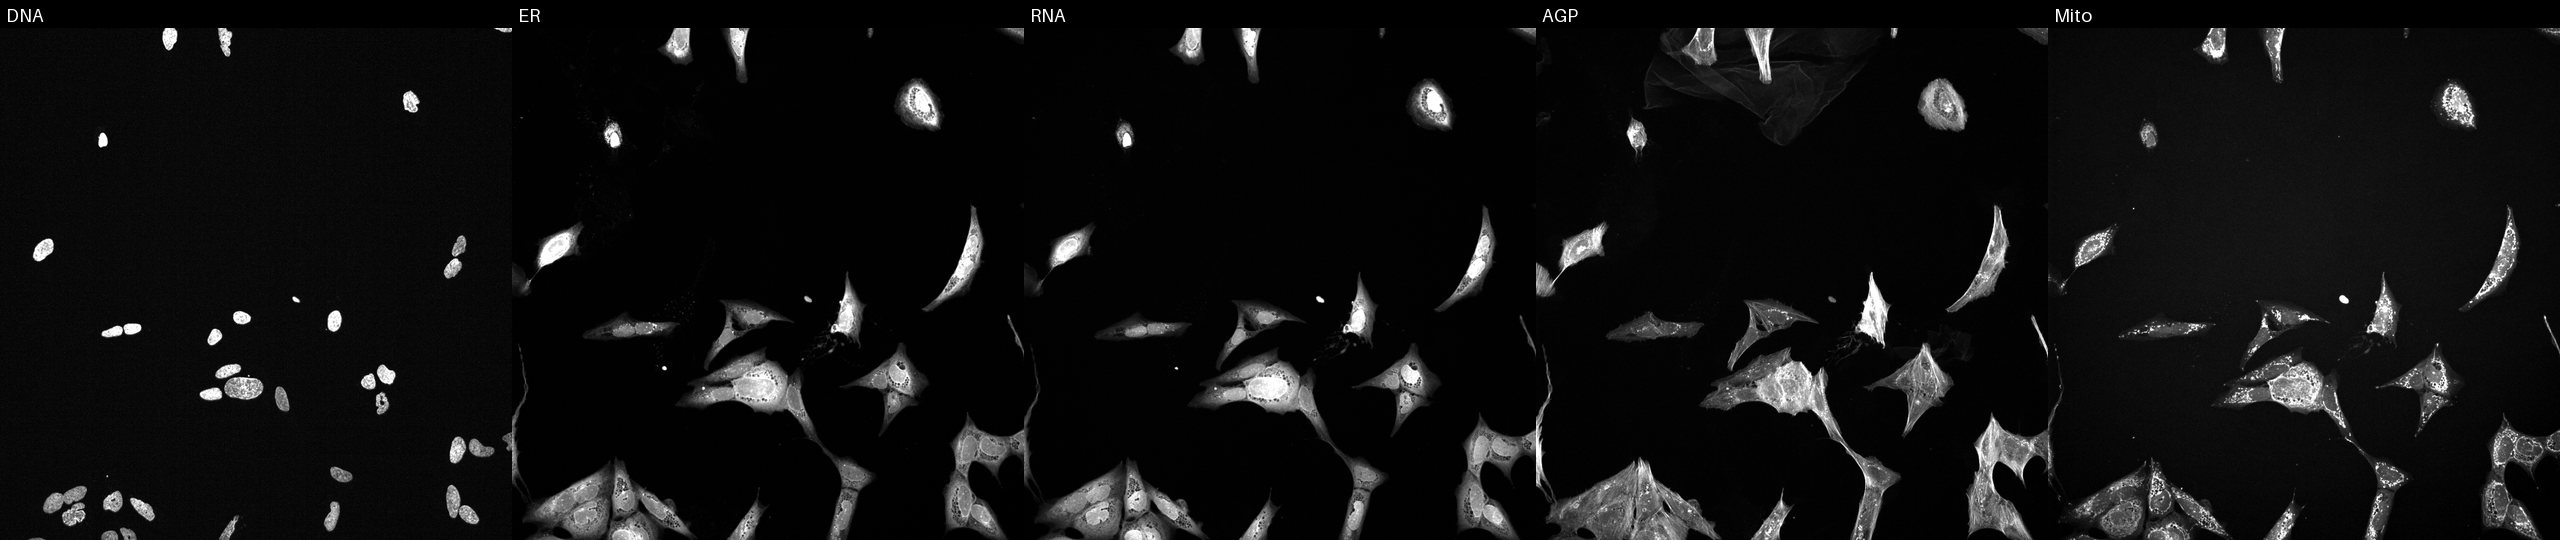
Five-channel Cell Painting image of U2OS cells treated with a small-molecule compound. The five panels, left to right, show DNA (nuclei); ER (endoplasmic reticulum); RNA (nucleoli and cytoplasmic RNA); AGP (actin cytoskeleton, Golgi, and plasma membrane); Mito (mitochondria).